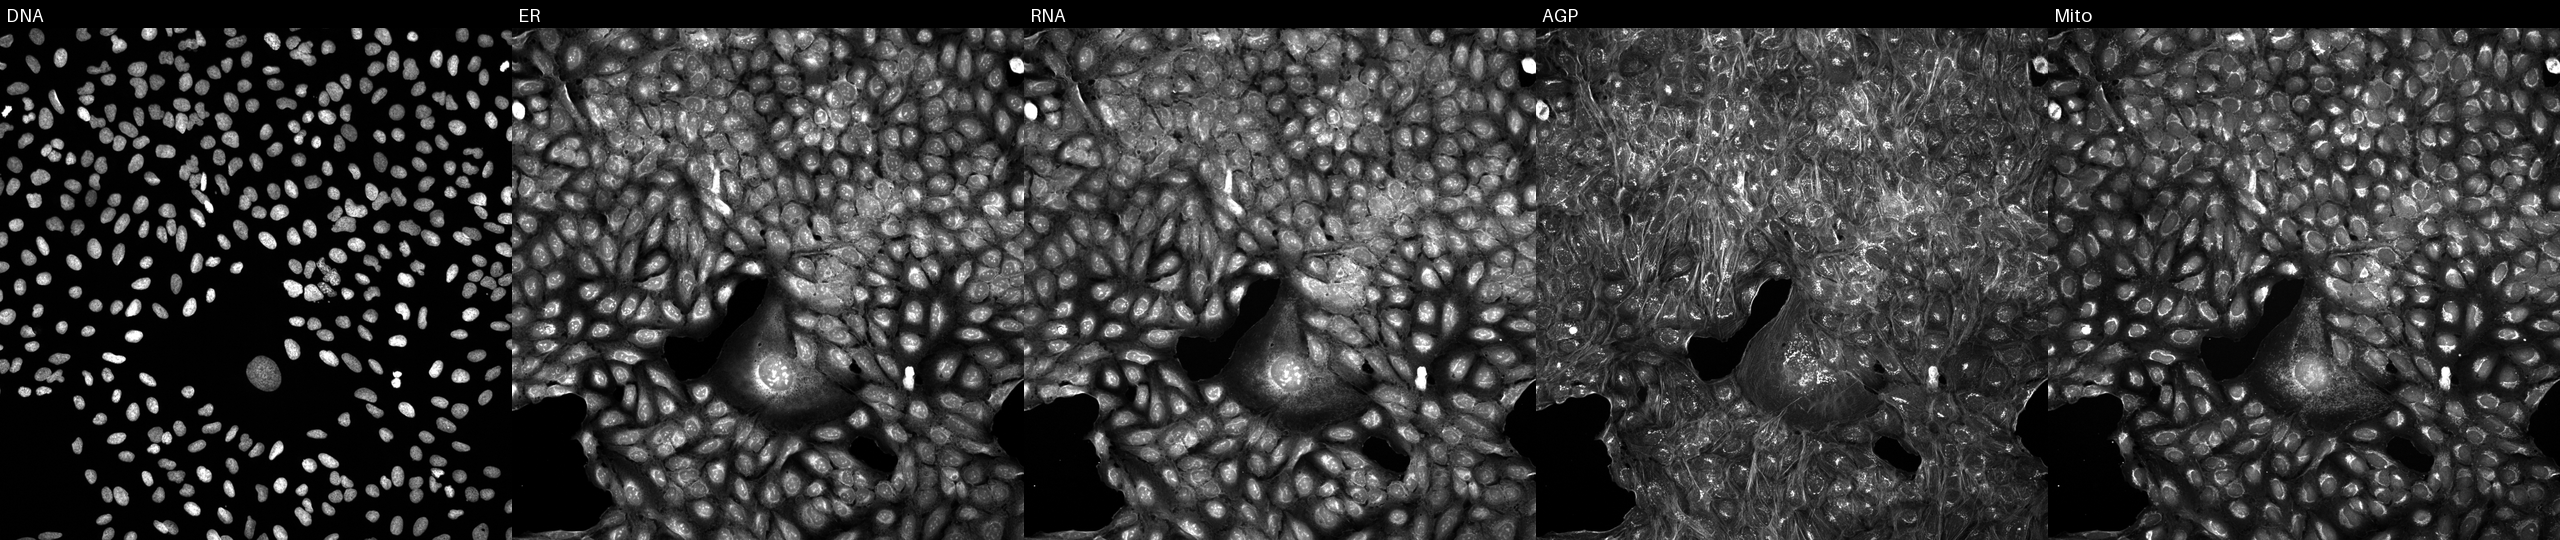
High-content fluorescence microscopy (Cell Painting). Cell line: U2OS. Perturbation: treated with a small-molecule compound (InChIKey ZINMKUHKXMFWMI-UHFFFAOYSA-N) [SMILES: Cn1ccnc1C(=O)N1CCC(Cc2noc(-c3ccc(F)cc3)n2)C1]. The five panels, left to right, show DNA (nuclei); ER (endoplasmic reticulum); RNA (nucleoli and cytoplasmic RNA); AGP (actin cytoskeleton, Golgi, and plasma membrane); Mito (mitochondria). Source 5, plate APTJUM106, well E12.